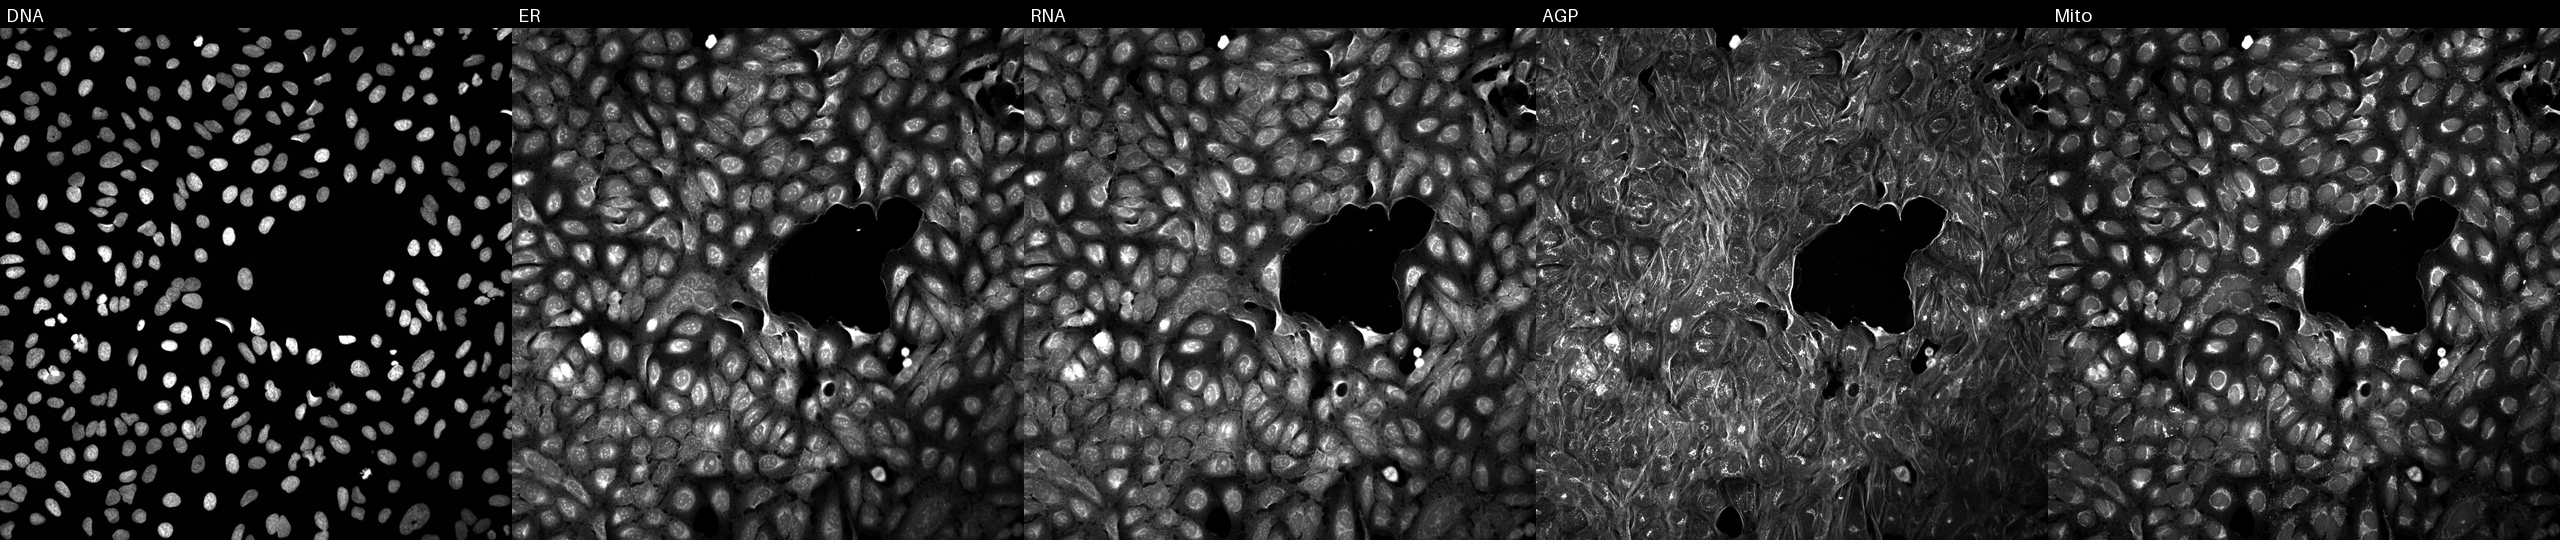
U2OS cells, Cell Painting assay, exposed to a small-molecule compound. The five panels, left to right, show Hoechst 33342, concanavalin A, SYTO 14, phalloidin and WGA, MitoTracker. Each panel is percentile-stretched 16-bit fluorescence.